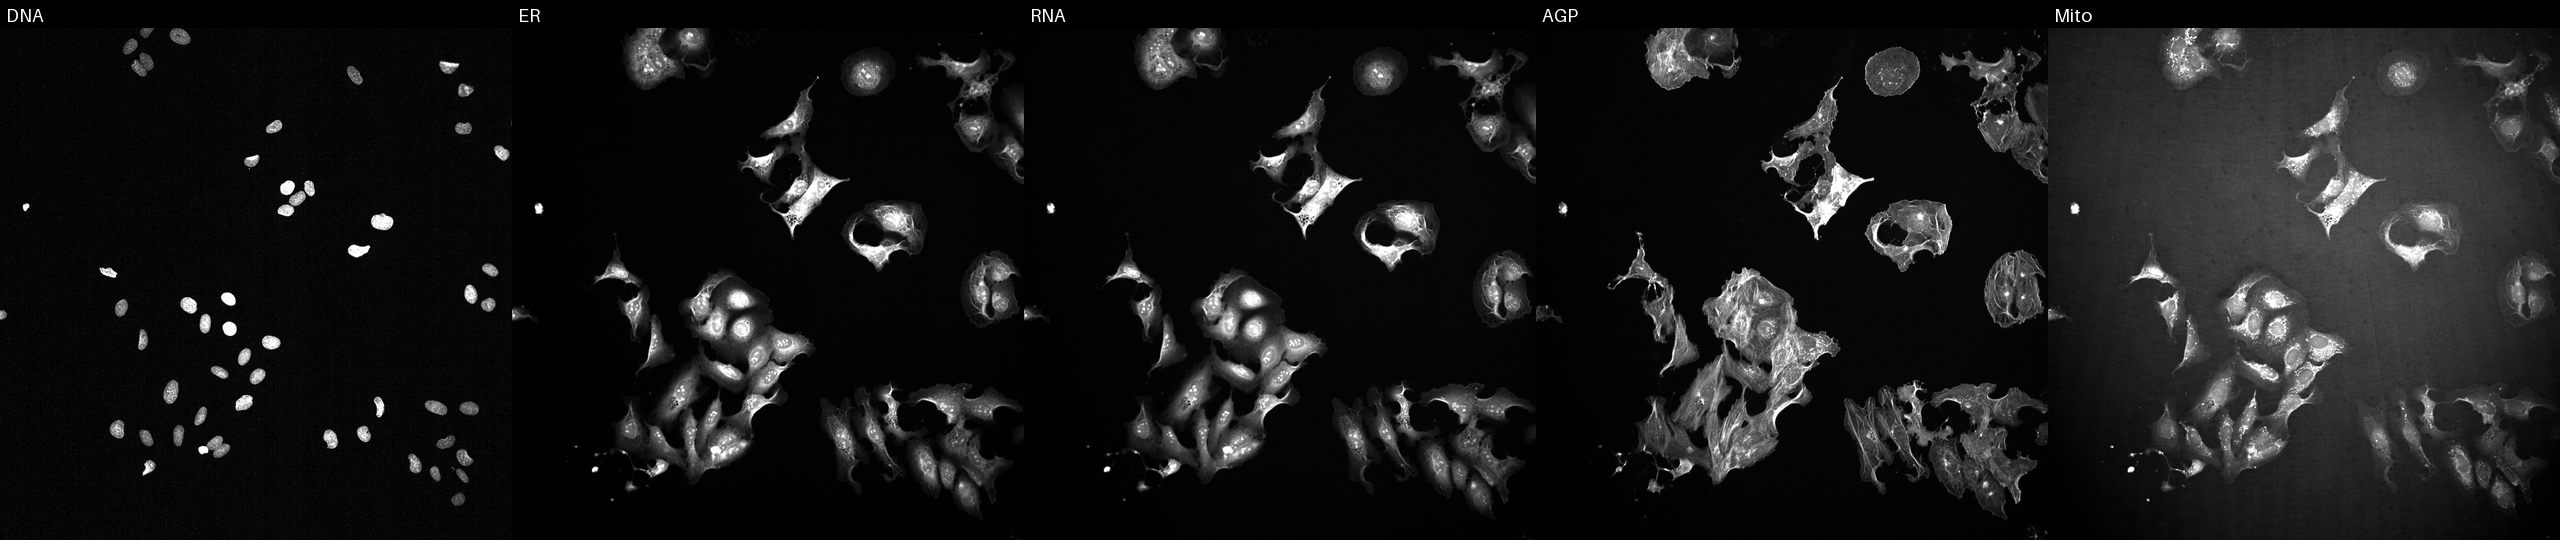
U2OS cells, Cell Painting assay, exposed to a small-molecule compound (InChIKey AJVXVYTVAAWZAP-UHFFFAOYSA-N) (JUMP id JCP2022_001890). Channels (left→right): DNA (nuclei); ER (endoplasmic reticulum); RNA (nucleoli and cytoplasmic RNA); AGP (actin cytoskeleton, Golgi, and plasma membrane); Mito (mitochondria). Each panel is percentile-stretched 16-bit fluorescence.